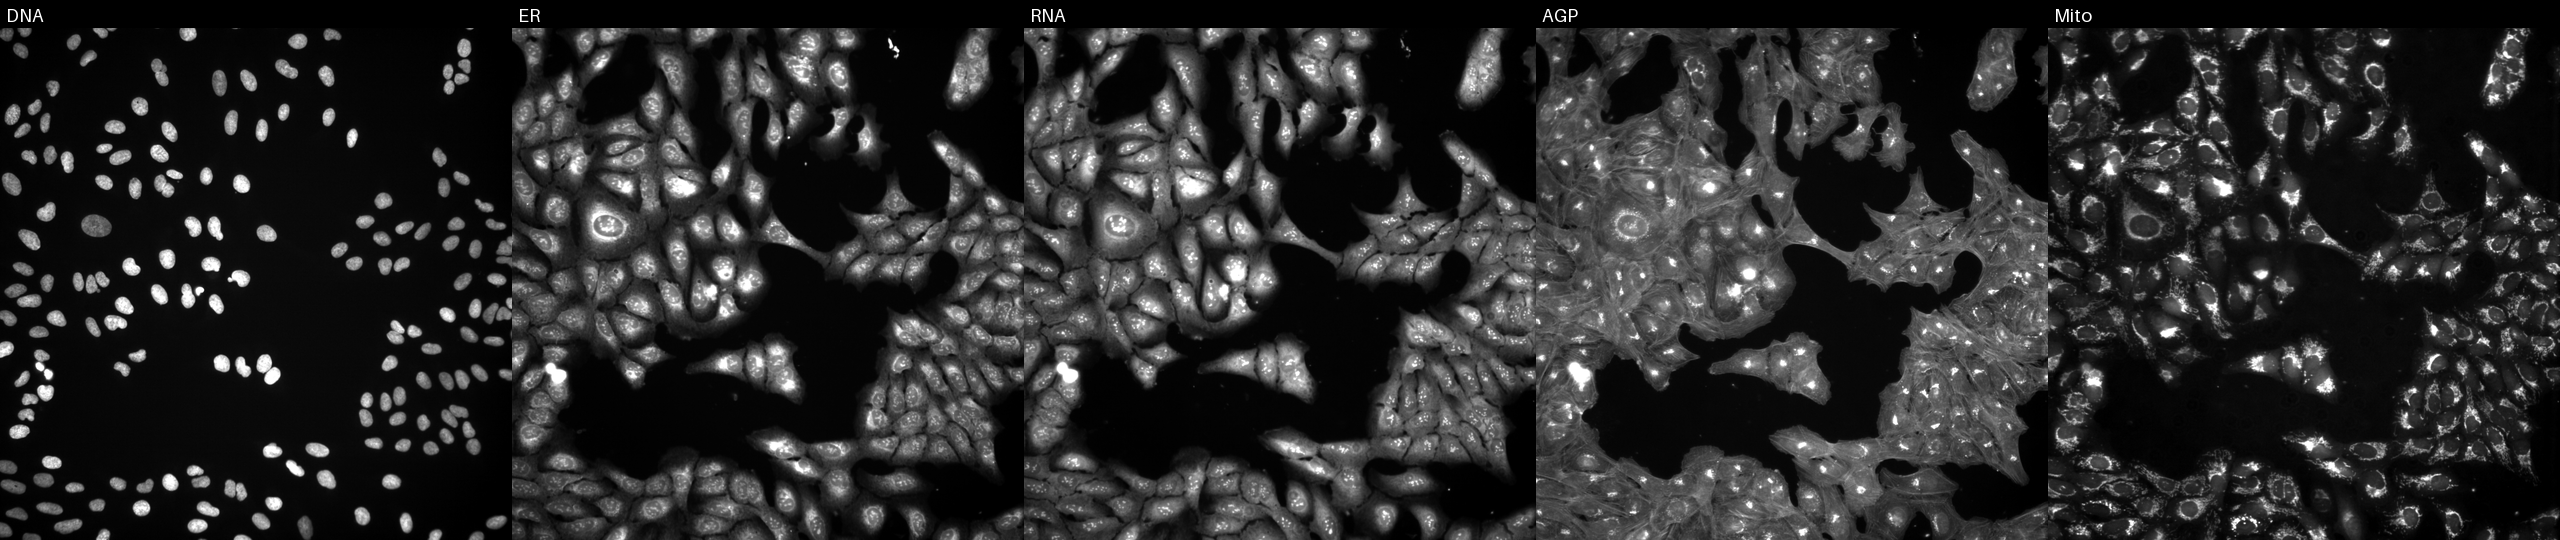
Five-channel Cell Painting image of U2OS cells treated with a small-molecule compound. The five panels, left to right, show DNA (nuclei); ER (endoplasmic reticulum); RNA (nucleoli and cytoplasmic RNA); AGP (actin cytoskeleton, Golgi, and plasma membrane); Mito (mitochondria). Source 3, plate BR5867a3, well J06.